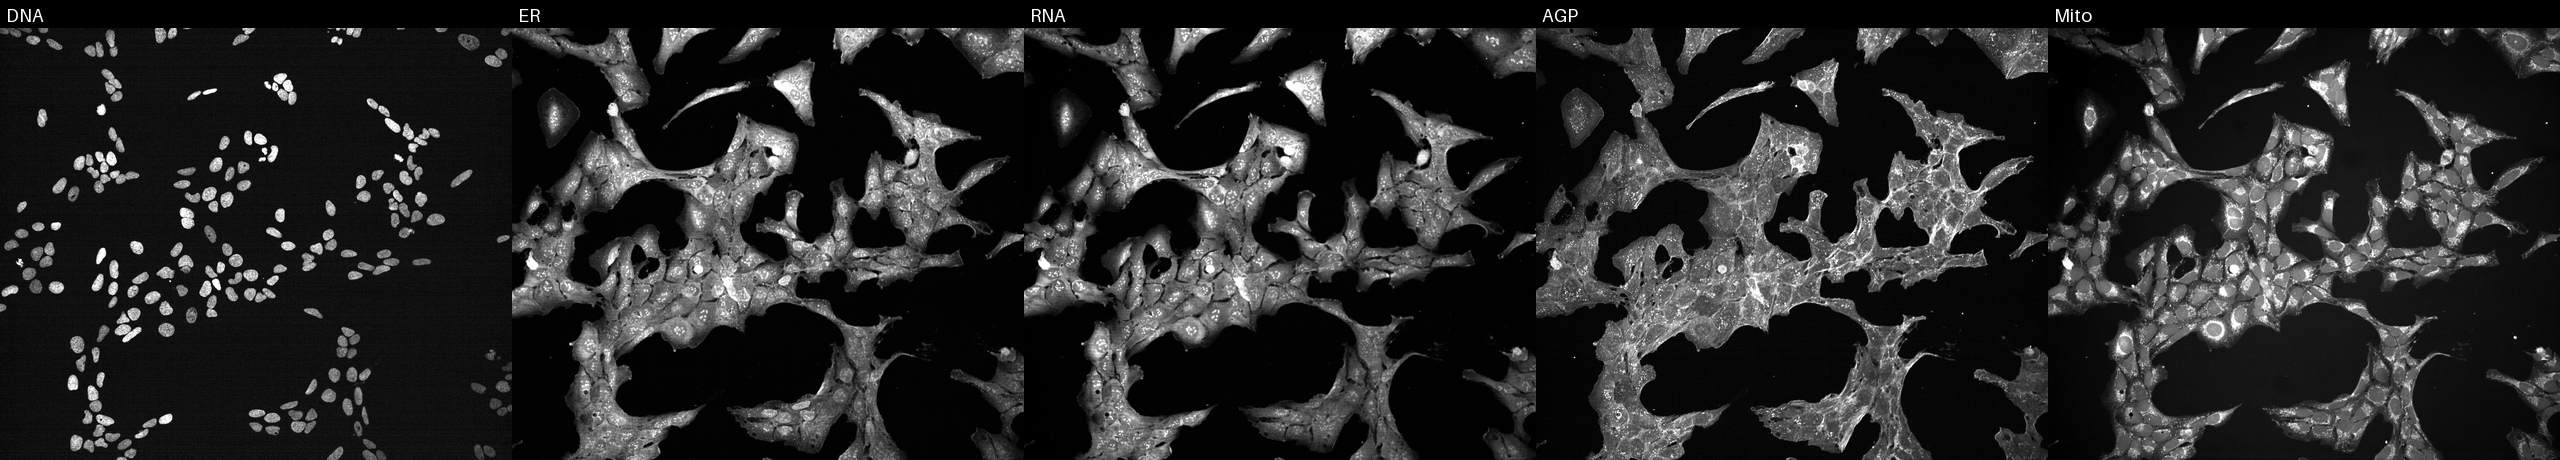
This image strip shows the five Cell Painting channels for a single field of U2OS cells exposed to a small-molecule compound. The five panels, left to right, show Hoechst 33342, concanavalin A, SYTO 14, phalloidin and WGA, MitoTracker. Source 7, plate CP3-SC1-25, well K17.